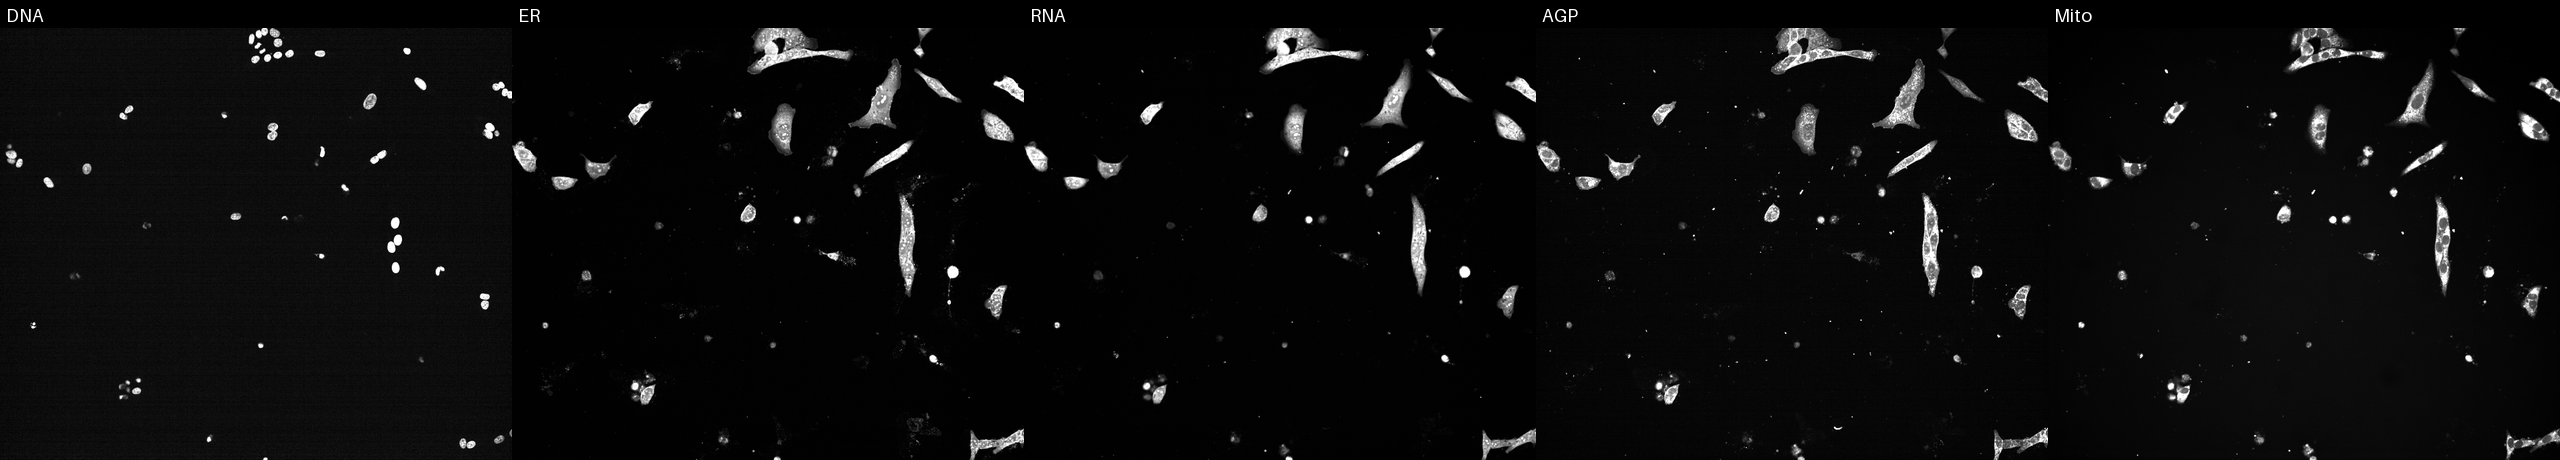
JUMP Cell Painting — TARGET2 plate. U2OS cells treated with a small-molecule compound (InChIKey KUUJEXLRLIPQQJ-UHFFFAOYSA-N). Channels (left→right): Hoechst 33342, concanavalin A, SYTO 14, phalloidin and WGA, MitoTracker. Source 7, plate CP2-SC1-25, well K04.